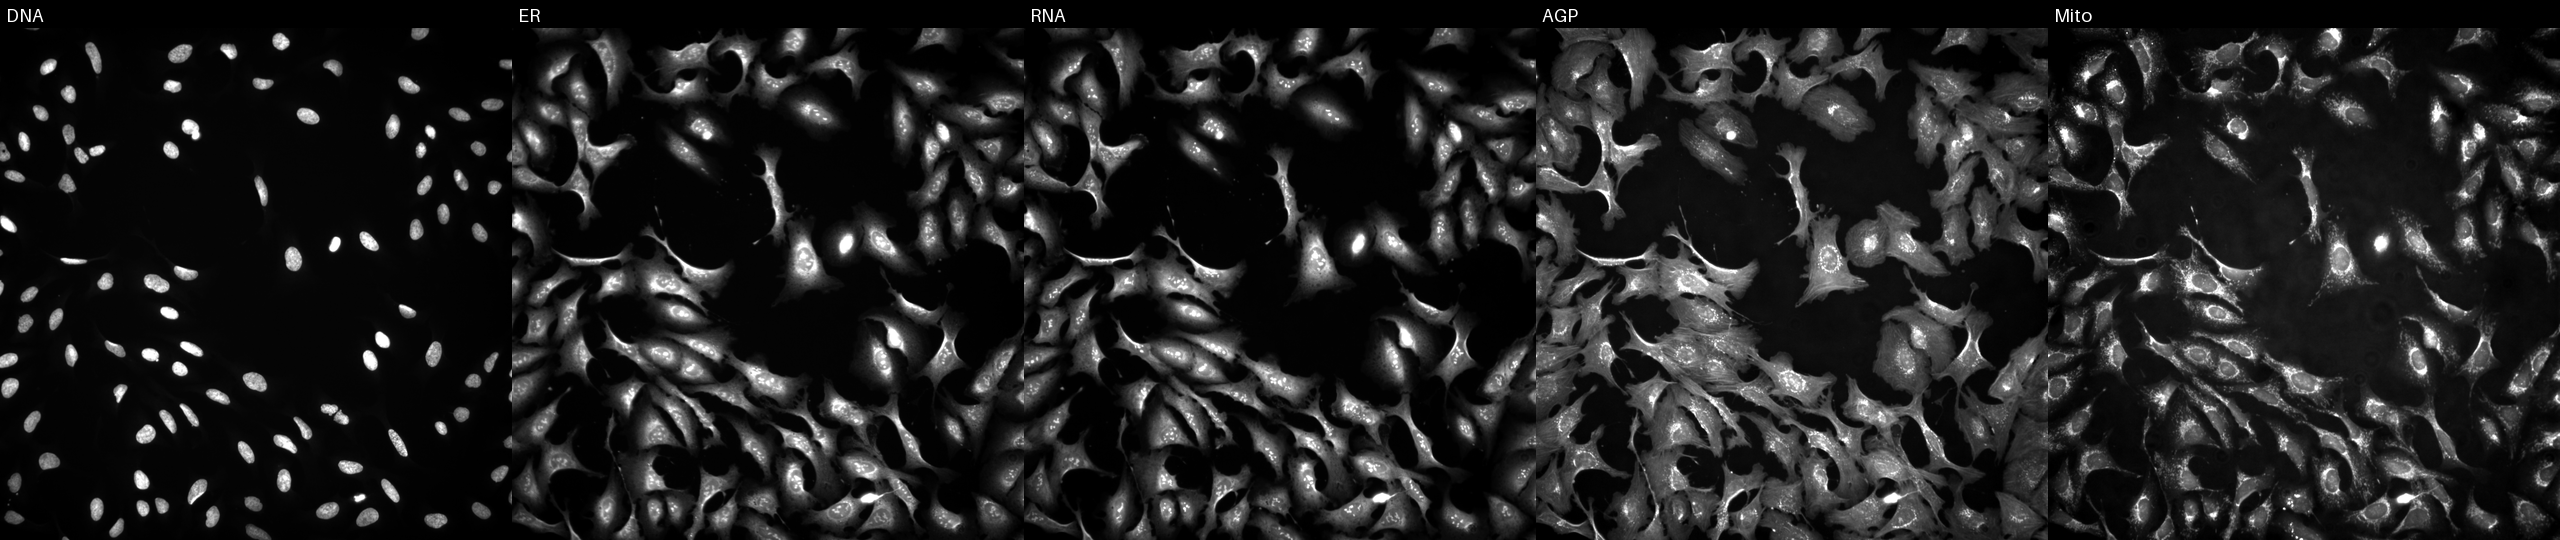
JUMP Cell Painting — ORF plate. U2OS cells transduced with an ORF construct for MAP3K6. Channels (left→right): DNA, ER, RNA, AGP, and Mito. Source 4, plate BR00123945, well H05.